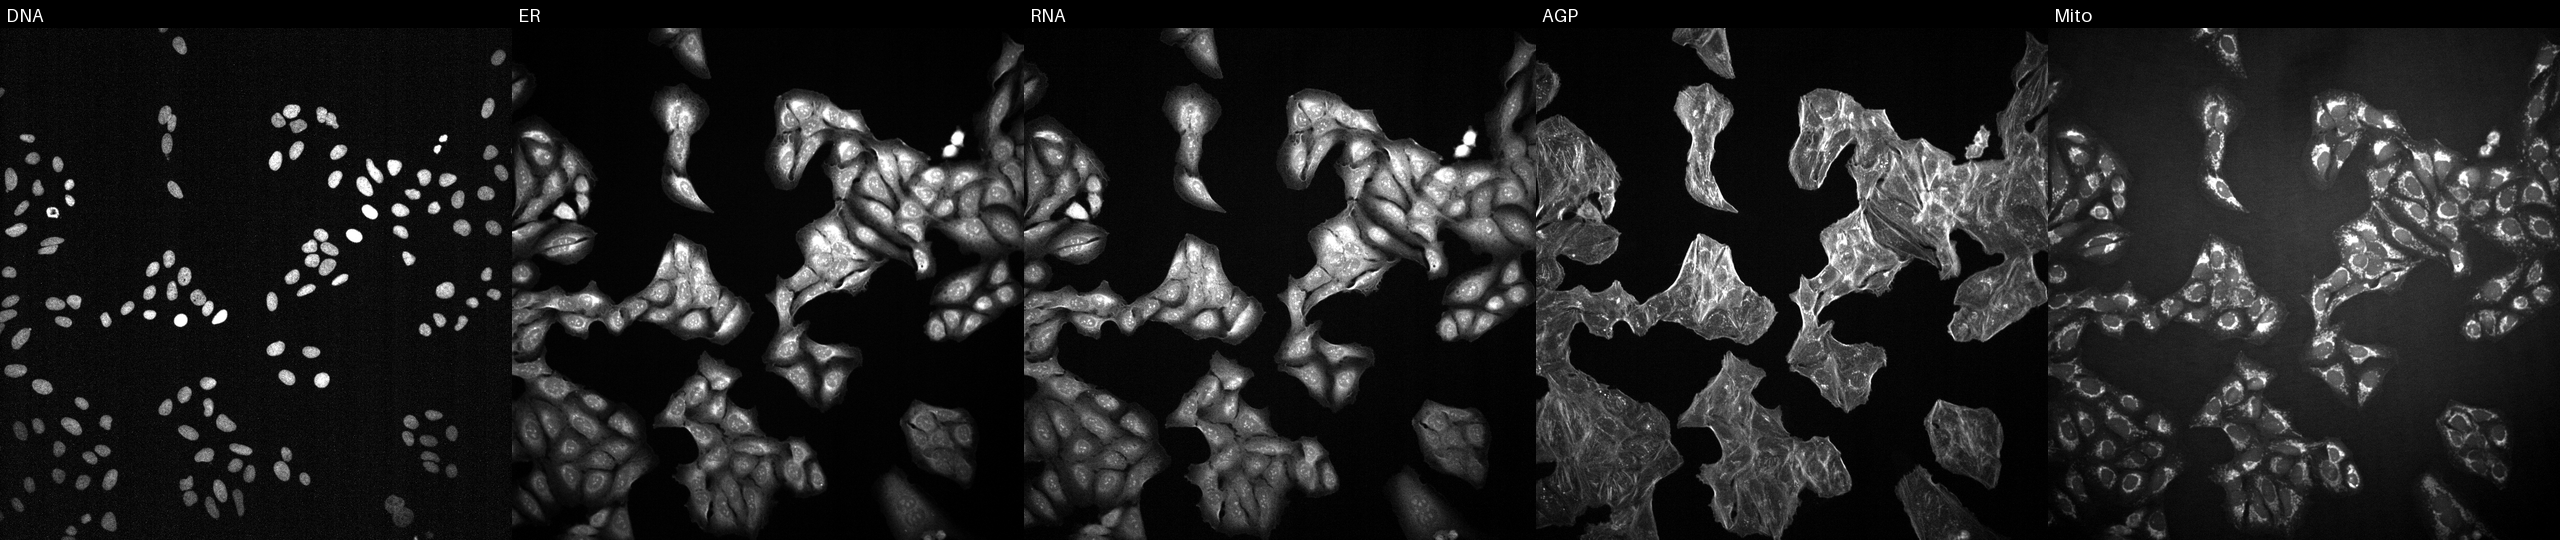
JUMP Cell Painting — TARGET2 plate. U2OS cells exposed to a small-molecule compound (JUMP id JCP2022_001036). The five panels, left to right, show DNA, ER, RNA, AGP, and Mito.